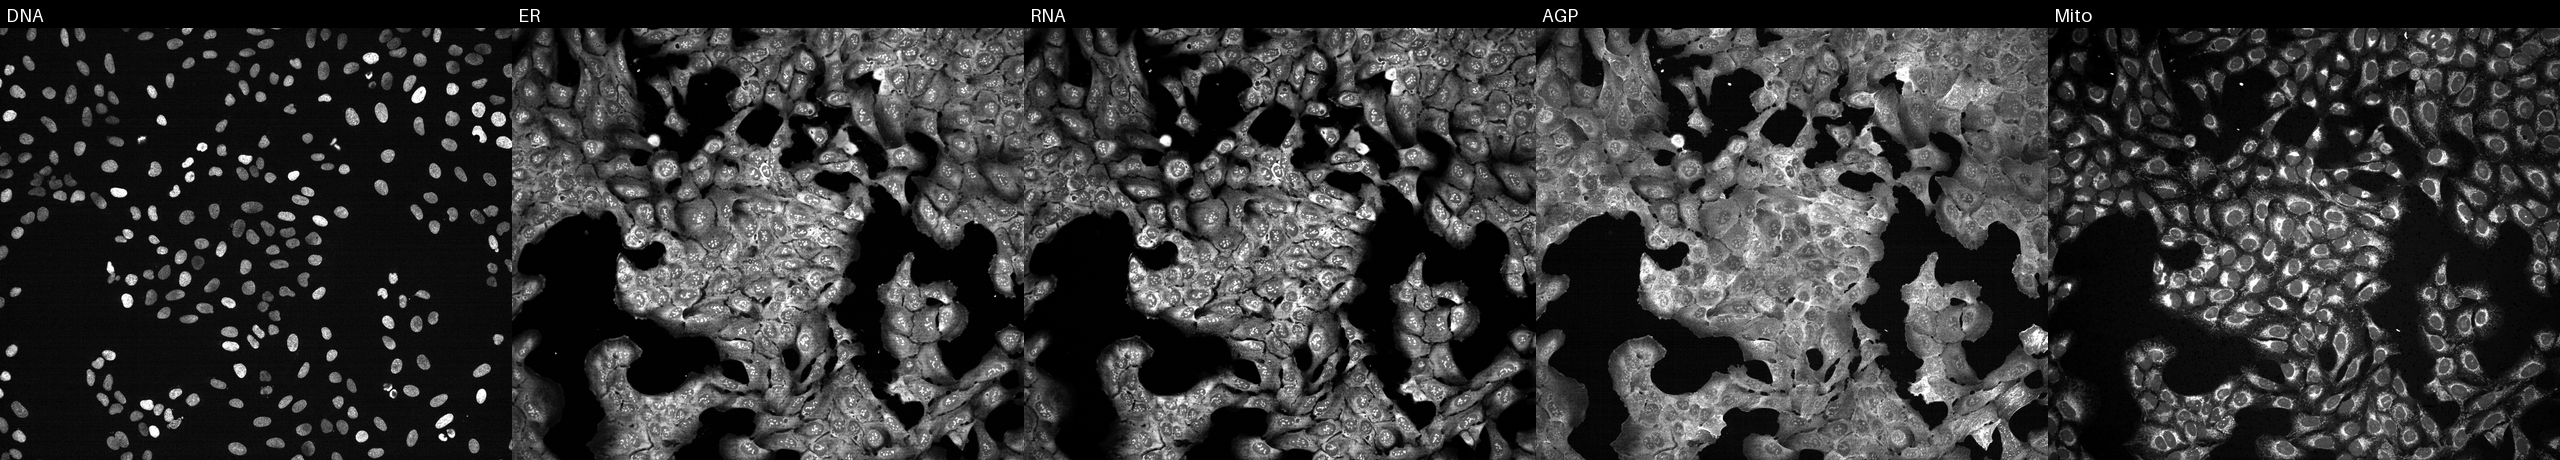
U2OS cells, Cell Painting assay, with FUT7 knocked out by CRISPR (JUMP id JCP2022_802516). The five panels, left to right, show DNA (nuclei); ER (endoplasmic reticulum); RNA (nucleoli and cytoplasmic RNA); AGP (actin cytoskeleton, Golgi, and plasma membrane); Mito (mitochondria). Each panel is percentile-stretched 16-bit fluorescence.